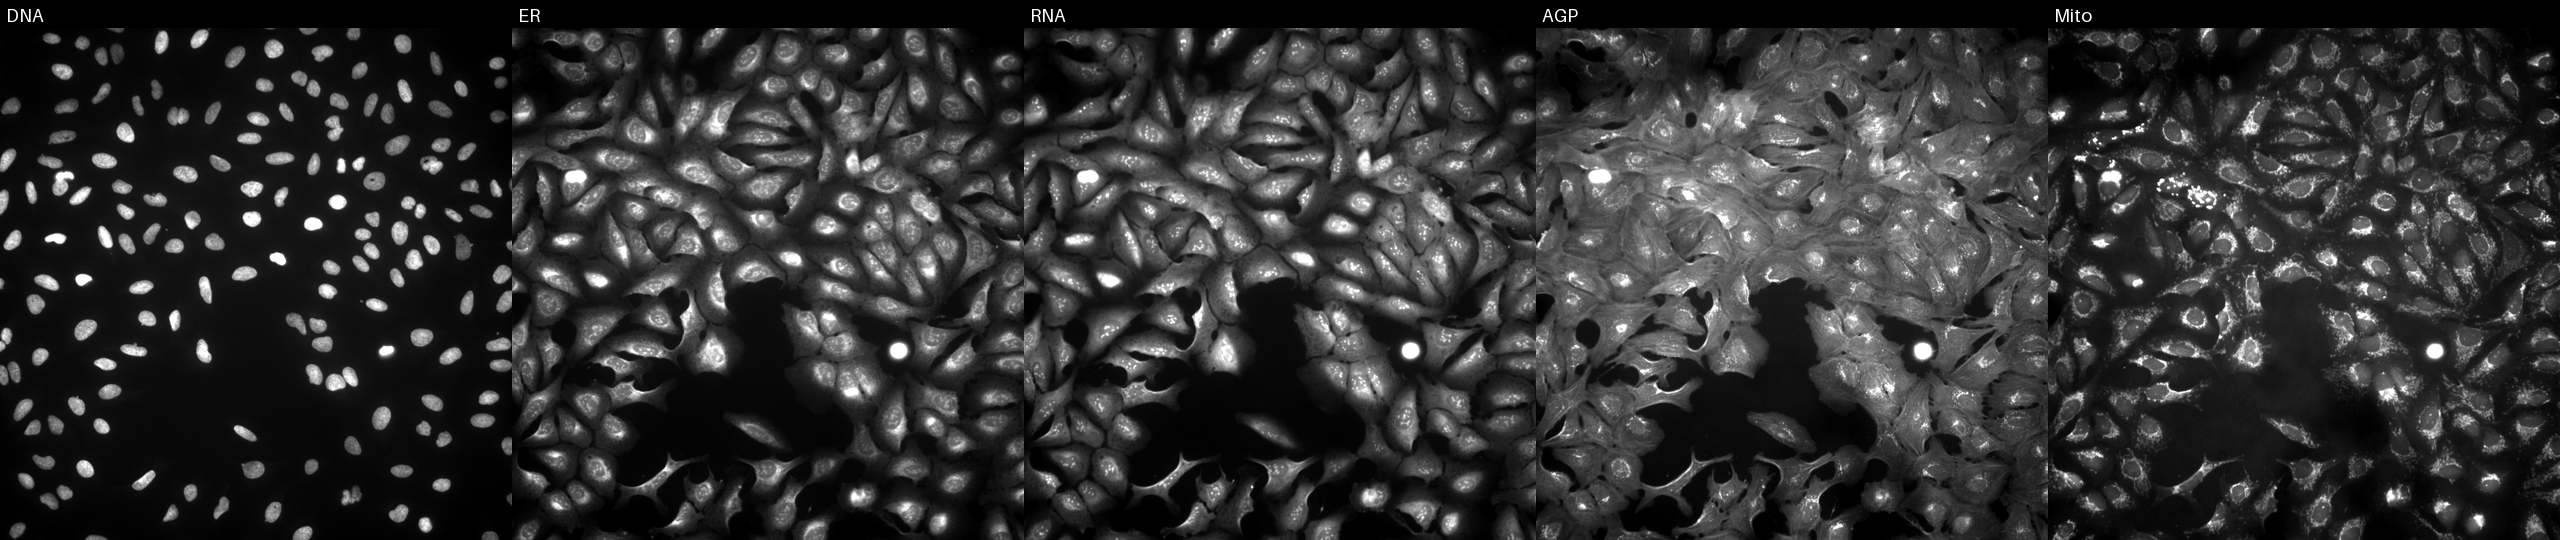
From left to right: DNA (nuclei); ER (endoplasmic reticulum); RNA (nucleoli and cytoplasmic RNA); AGP (actin cytoskeleton, Golgi, and plasma membrane); Mito (mitochondria). U2OS osteosarcoma cells transduced with an ORF construct for SPART (JUMP id JCP2022_907325). Cell Painting assay, JUMP-CP dataset. Source 4, plate BR00123506, well A24.